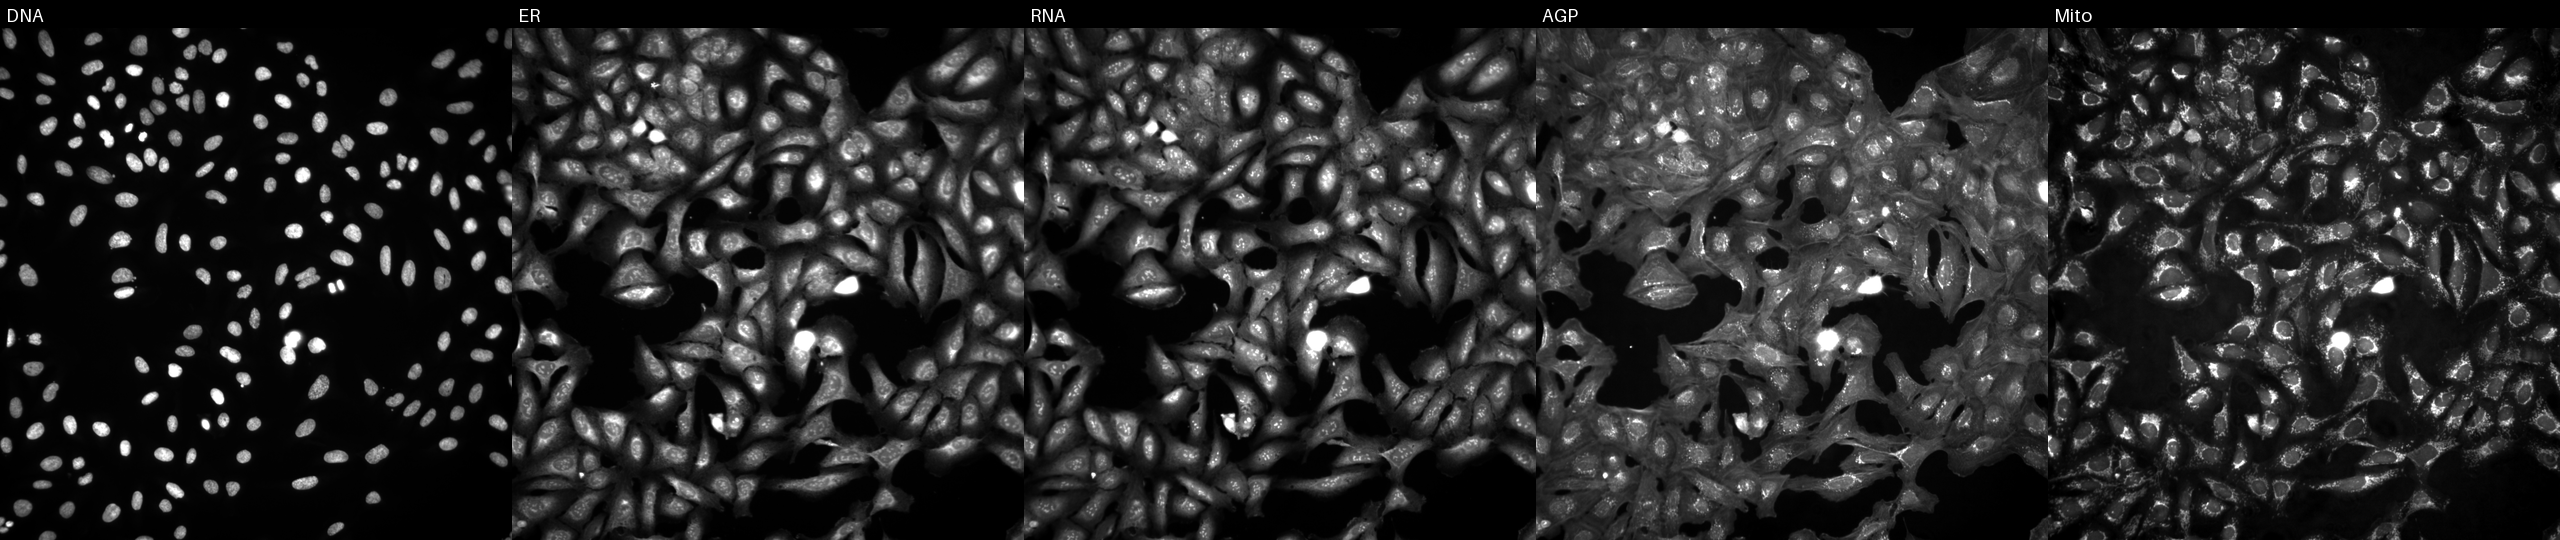
High-content fluorescence microscopy (Cell Painting). Cell line: U2OS. Perturbation: untreated (empty-well control) (JUMP id JCP2022_999999). The five panels, left to right, show DNA (nuclei); ER (endoplasmic reticulum); RNA (nucleoli and cytoplasmic RNA); AGP (actin cytoskeleton, Golgi, and plasma membrane); Mito (mitochondria).